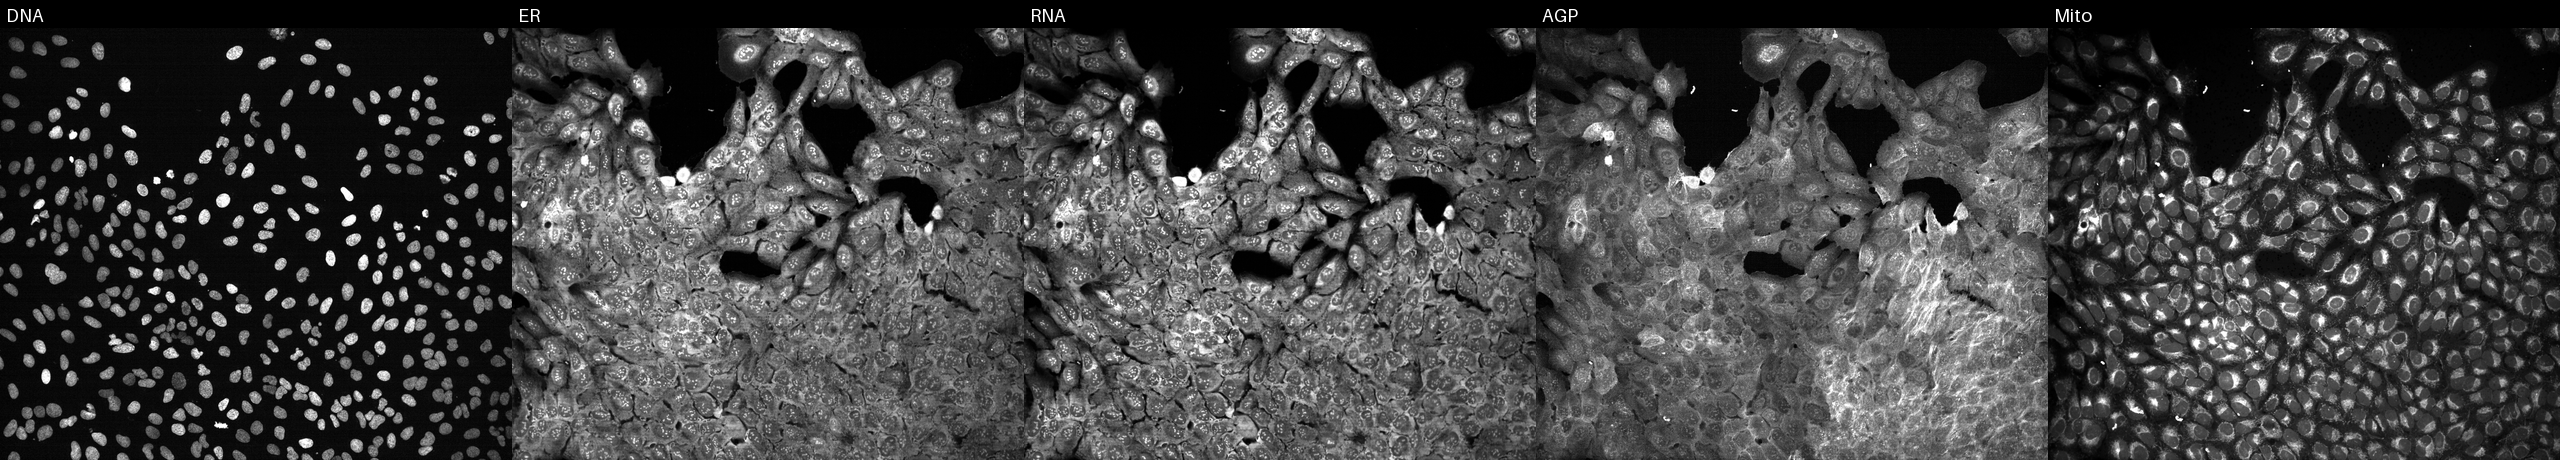
JUMP Cell Painting — CRISPR plate. U2OS cells with HS6ST3 knocked out by CRISPR (JUMP id JCP2022_803235). Channels (left→right): DNA (nuclei); ER (endoplasmic reticulum); RNA (nucleoli and cytoplasmic RNA); AGP (actin cytoskeleton, Golgi, and plasma membrane); Mito (mitochondria). Source 13, plate CP-CC9-R2-01, well L20.